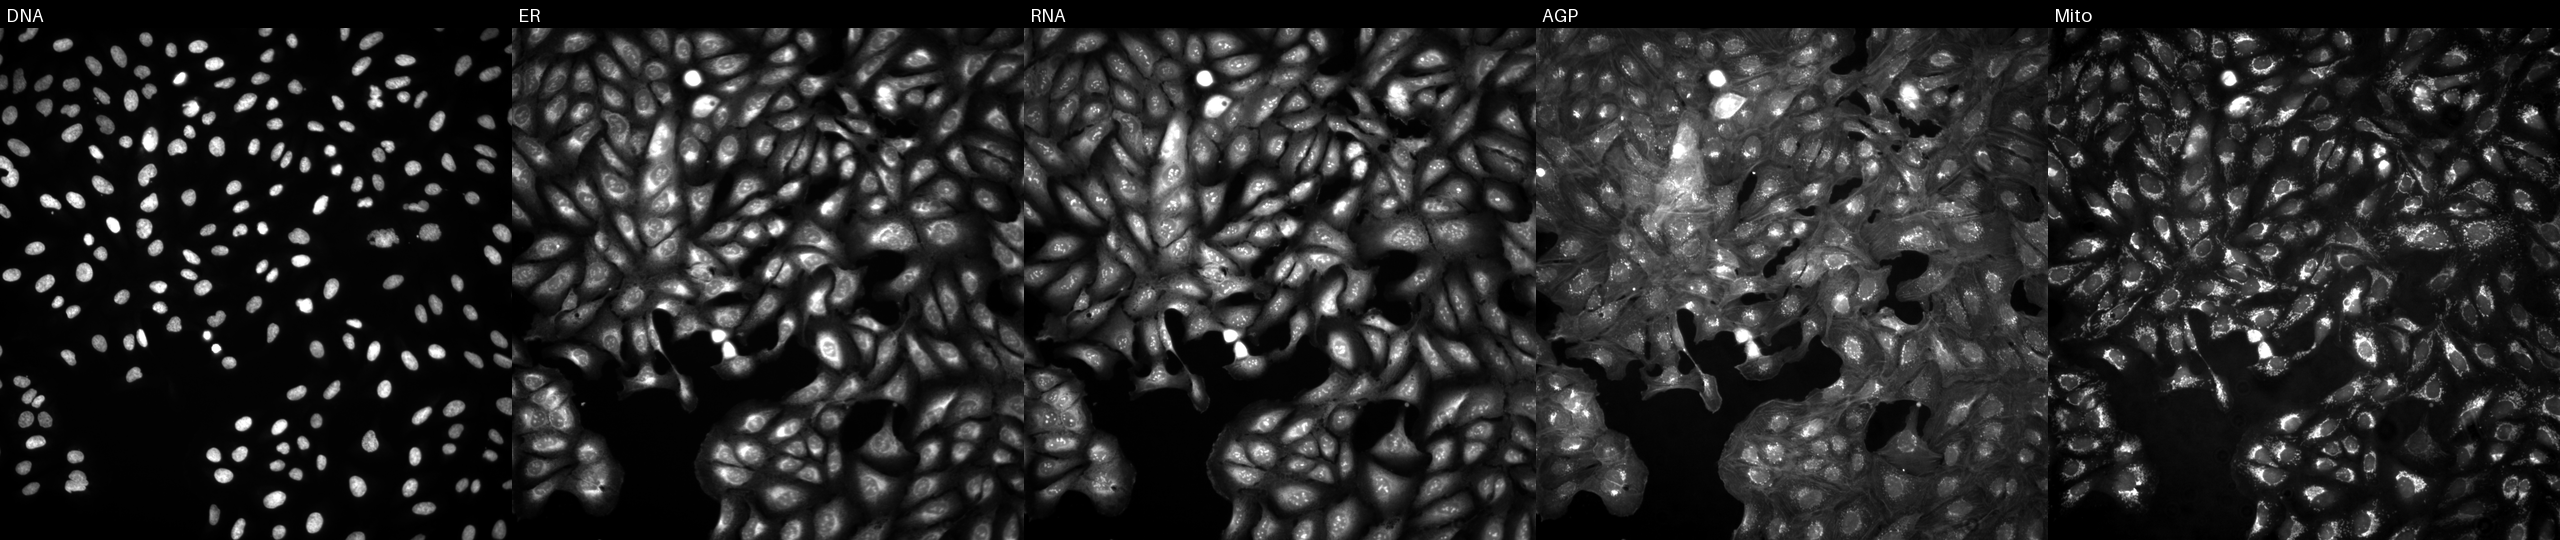
JUMP Cell Painting — ORF plate. U2OS cells in an empty control well (no perturbation). The five panels, left to right, show DNA (nuclei); ER (endoplasmic reticulum); RNA (nucleoli and cytoplasmic RNA); AGP (actin cytoskeleton, Golgi, and plasma membrane); Mito (mitochondria).